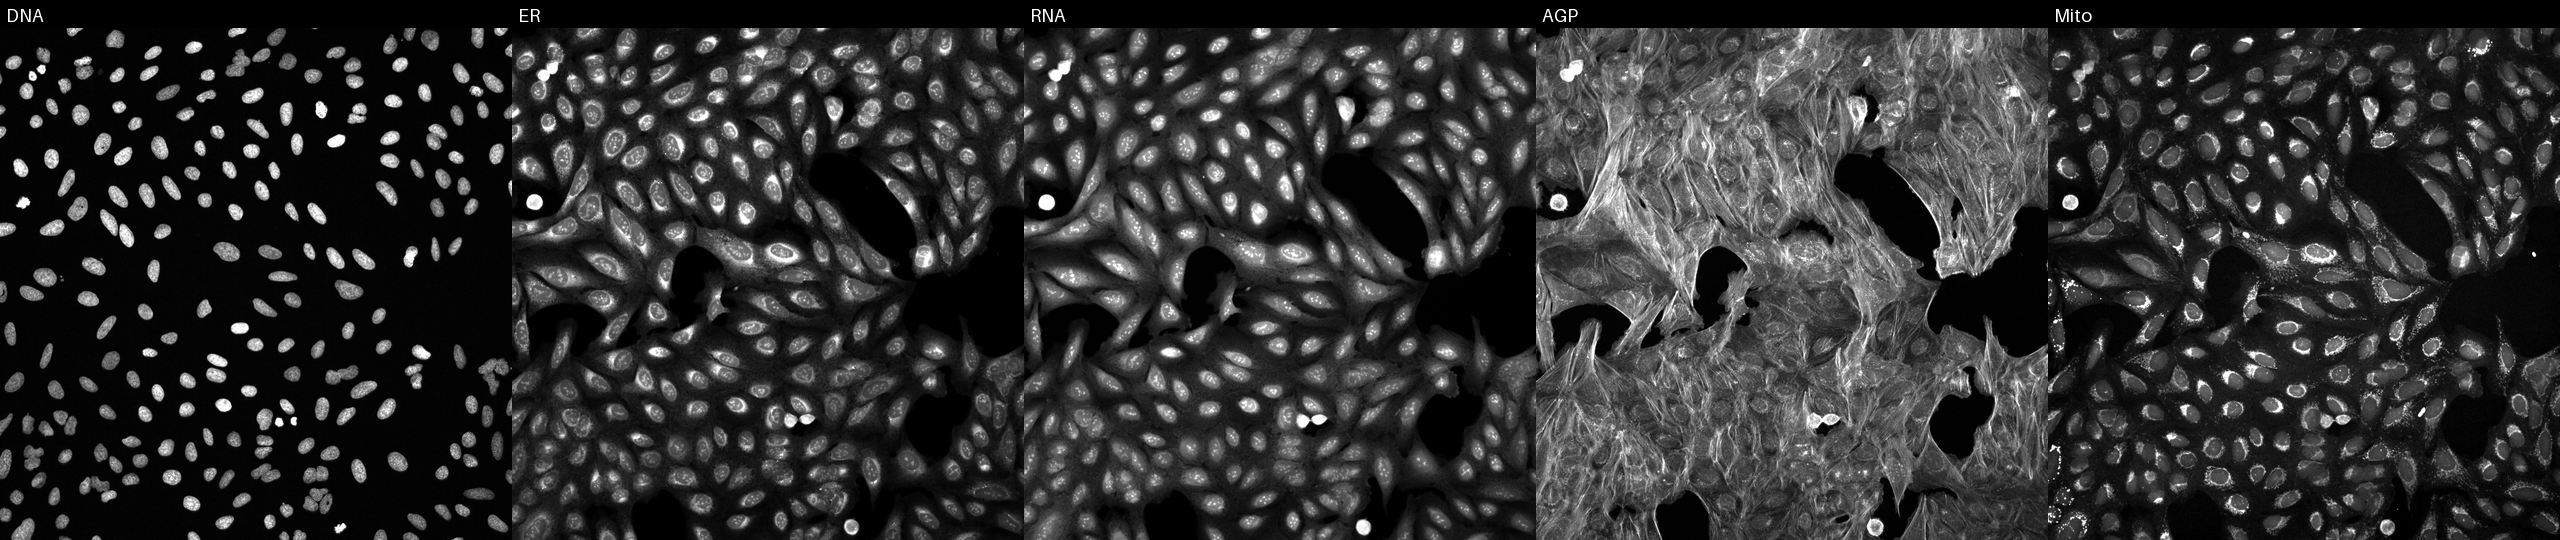
U2OS cells, Cell Painting assay, exposed to a small-molecule compound. The five panels, left to right, show Hoechst 33342, concanavalin A, SYTO 14, phalloidin and WGA, MitoTracker. Each panel is percentile-stretched 16-bit fluorescence.